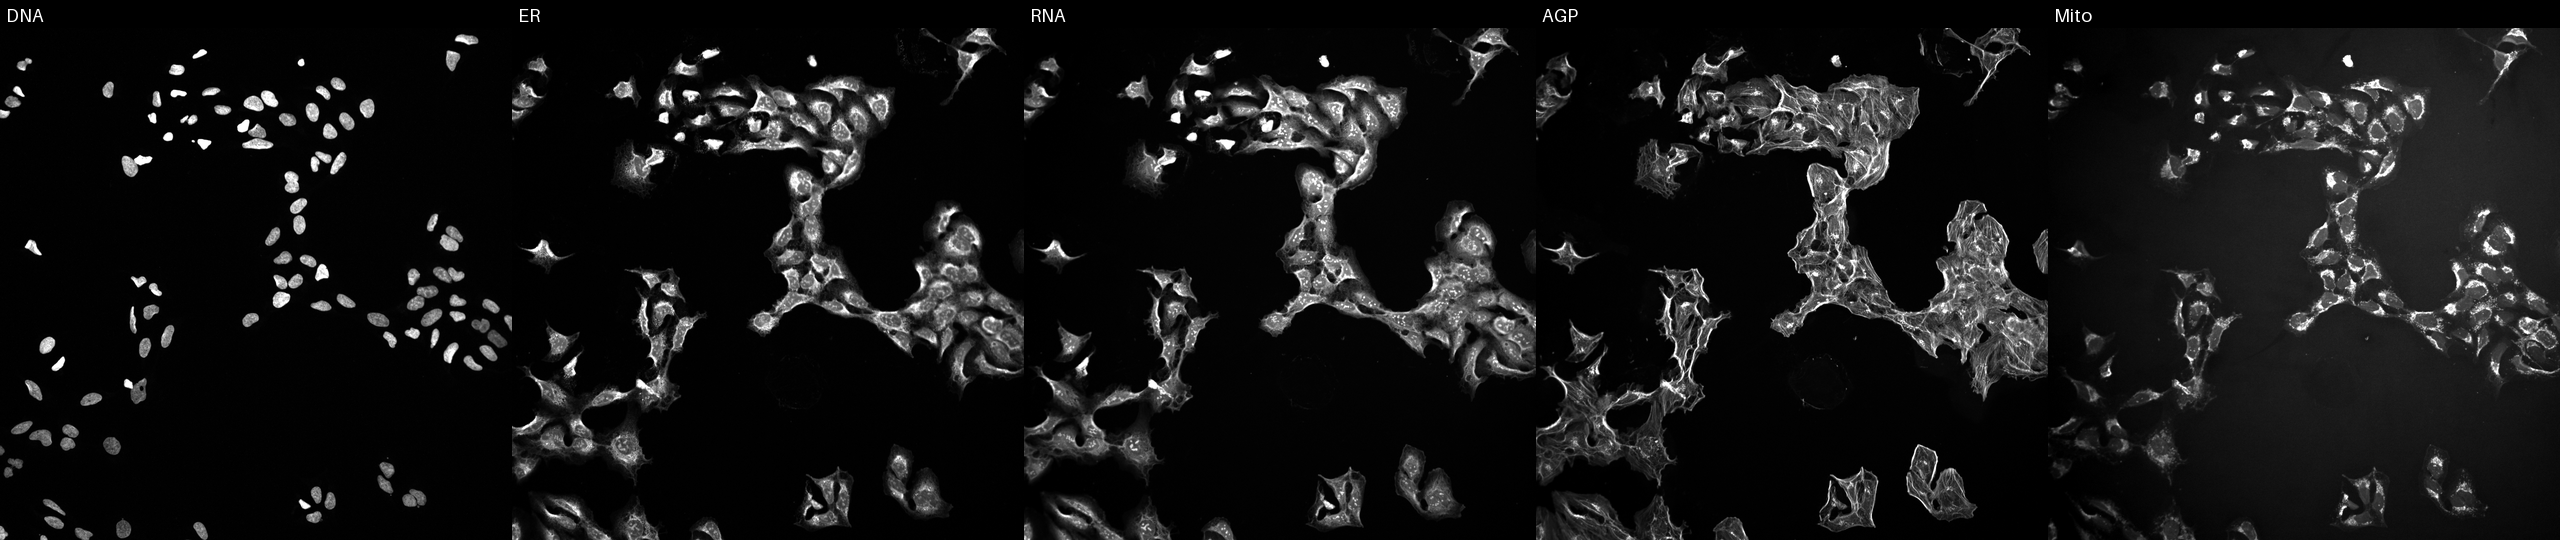
From left to right: DNA (nuclei); ER (endoplasmic reticulum); RNA (nucleoli and cytoplasmic RNA); AGP (actin cytoskeleton, Golgi, and plasma membrane); Mito (mitochondria). U2OS osteosarcoma cells exposed to the positive-control compound NVS-PAK1-1. Cell Painting assay, JUMP-CP dataset.